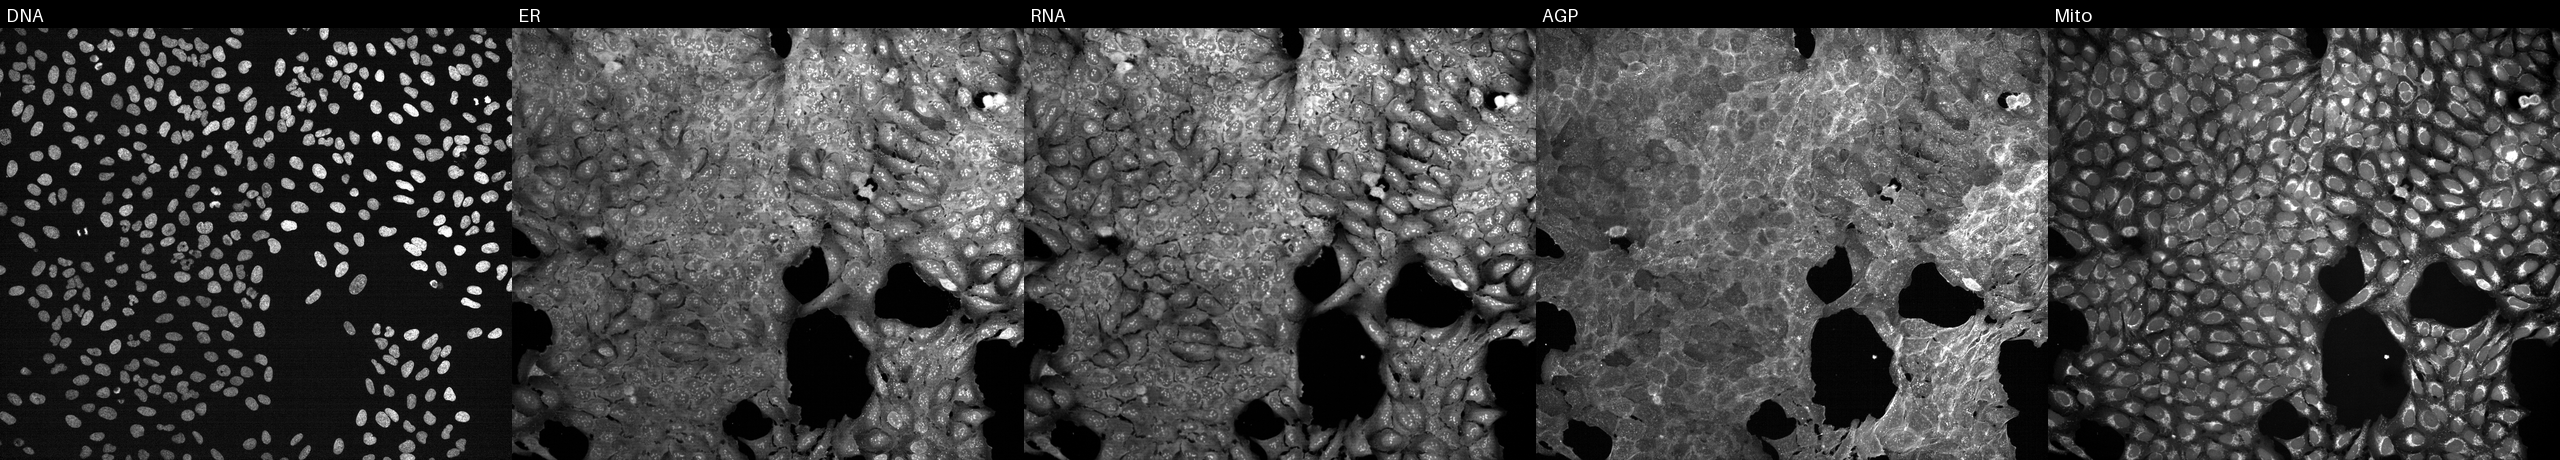
JUMP Cell Painting — TARGET2 plate. U2OS cells perturbed with a small-molecule compound [SMILES: Cc1nc2n(c(=O)c1CCN1CCC(c3noc4cc(F)ccc34)CC1)CCCC2O] (JUMP id JCP2022_069672). Channels (left→right): Hoechst 33342, concanavalin A, SYTO 14, phalloidin and WGA, MitoTracker.